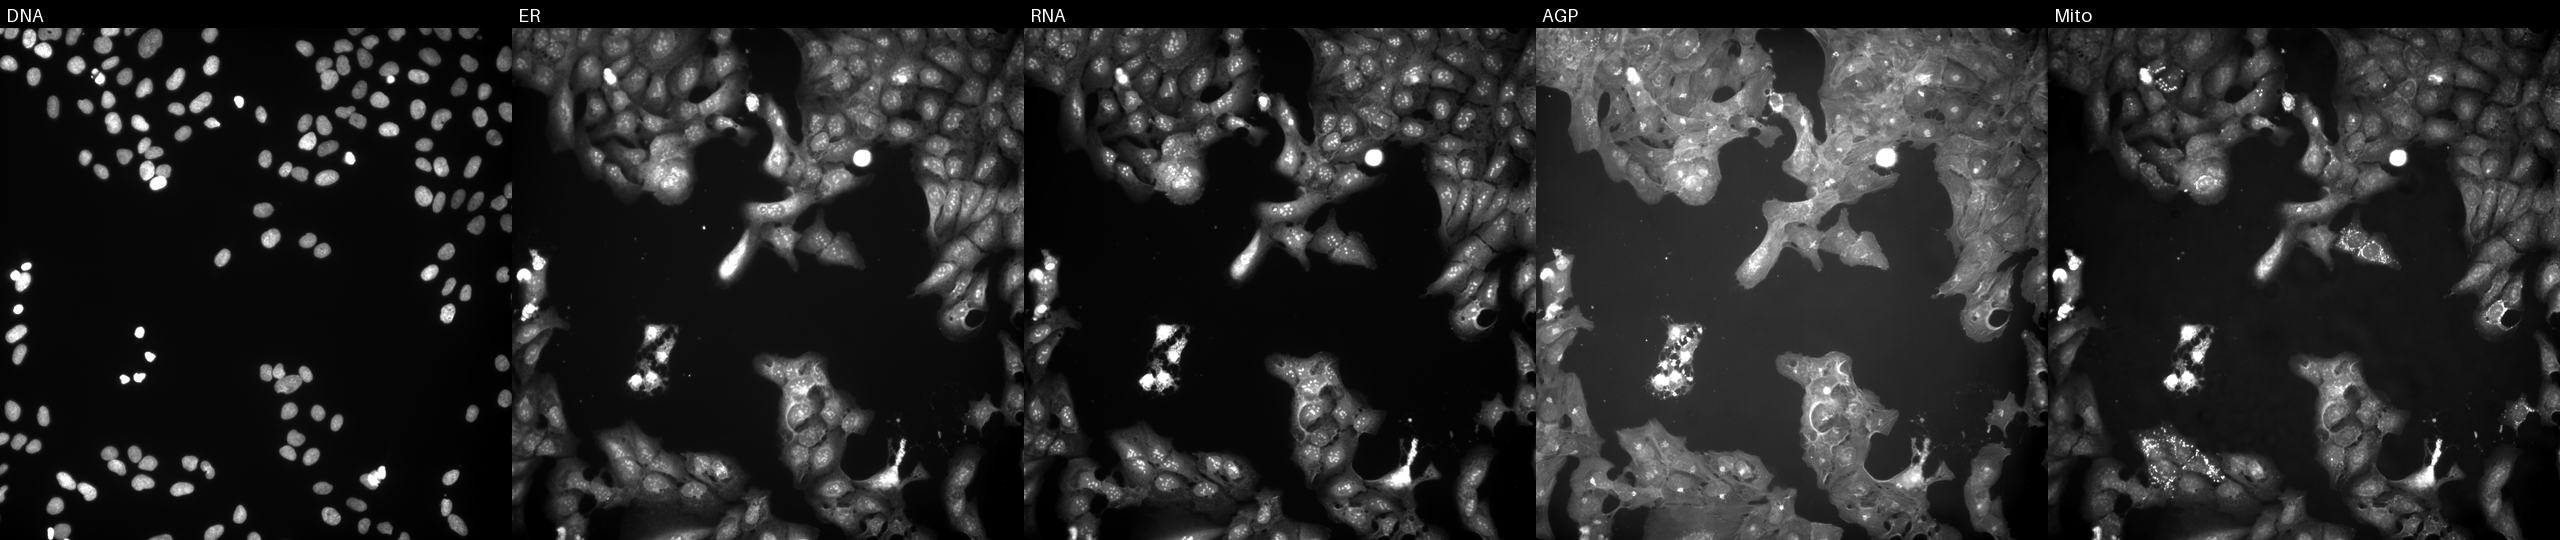
This image strip shows the five Cell Painting channels for a single field of U2OS cells treated with a small-molecule compound (InChIKey HATAYPKRBWHIBE-UHFFFAOYSA-N). Panels show, left to right, Hoechst 33342, concanavalin A, SYTO 14, phalloidin and WGA, MitoTracker. Source 9, plate GR00003382, well K38.